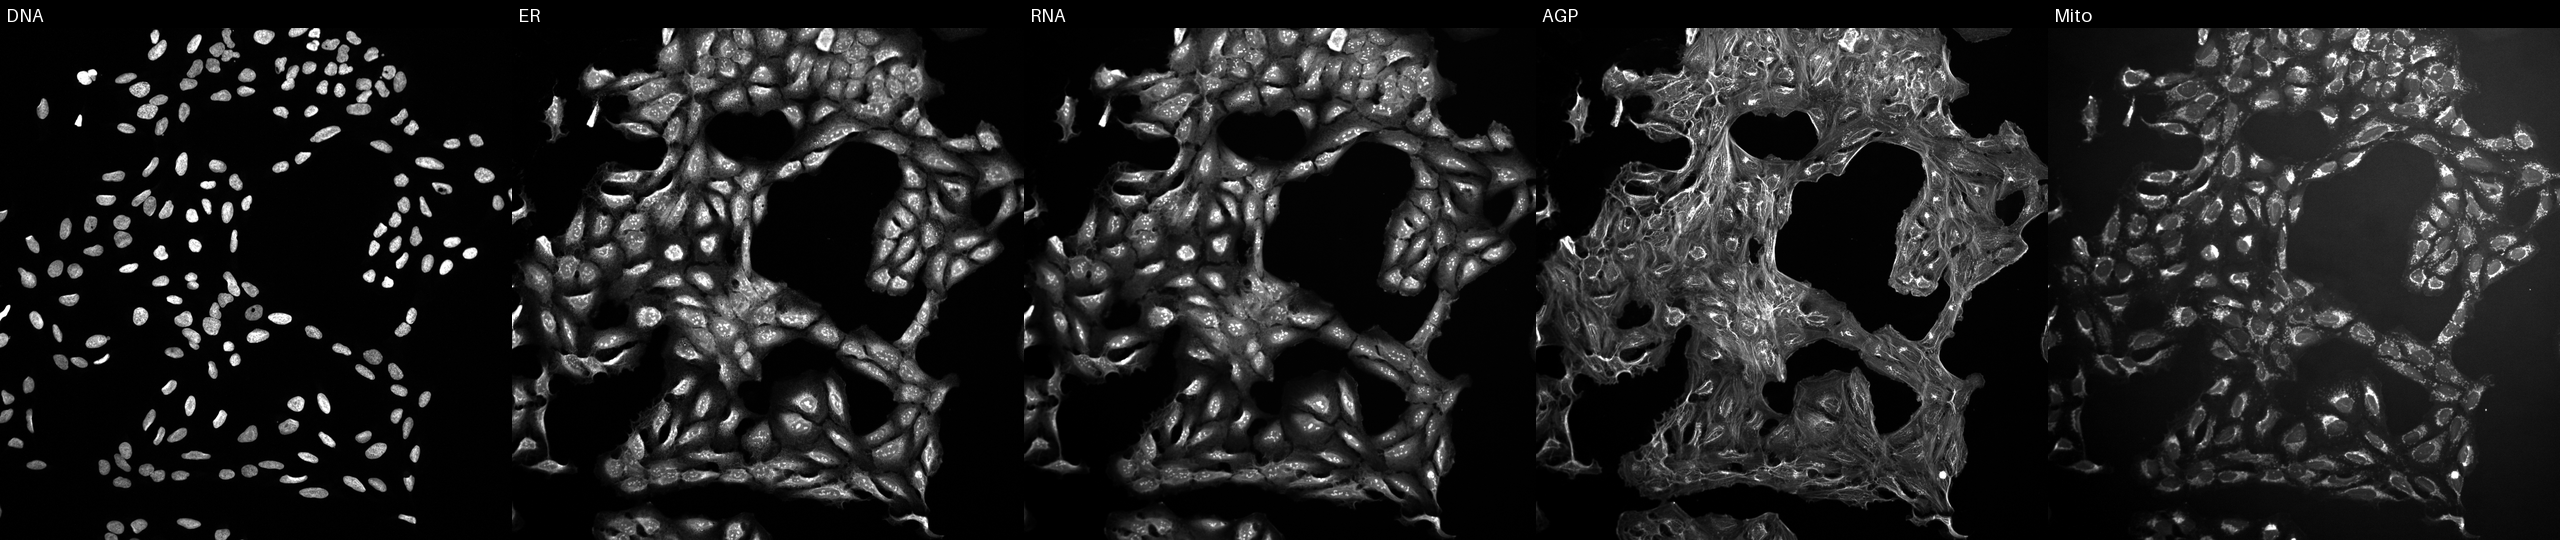
The five panels, left to right, show DNA (nuclei); ER (endoplasmic reticulum); RNA (nucleoli and cytoplasmic RNA); AGP (actin cytoskeleton, Golgi, and plasma membrane); Mito (mitochondria). U2OS osteosarcoma cells treated with a small-molecule compound (InChIKey JFUIMTGOQCQTPF-UHFFFAOYSA-N). Cell Painting assay, JUMP-CP dataset.